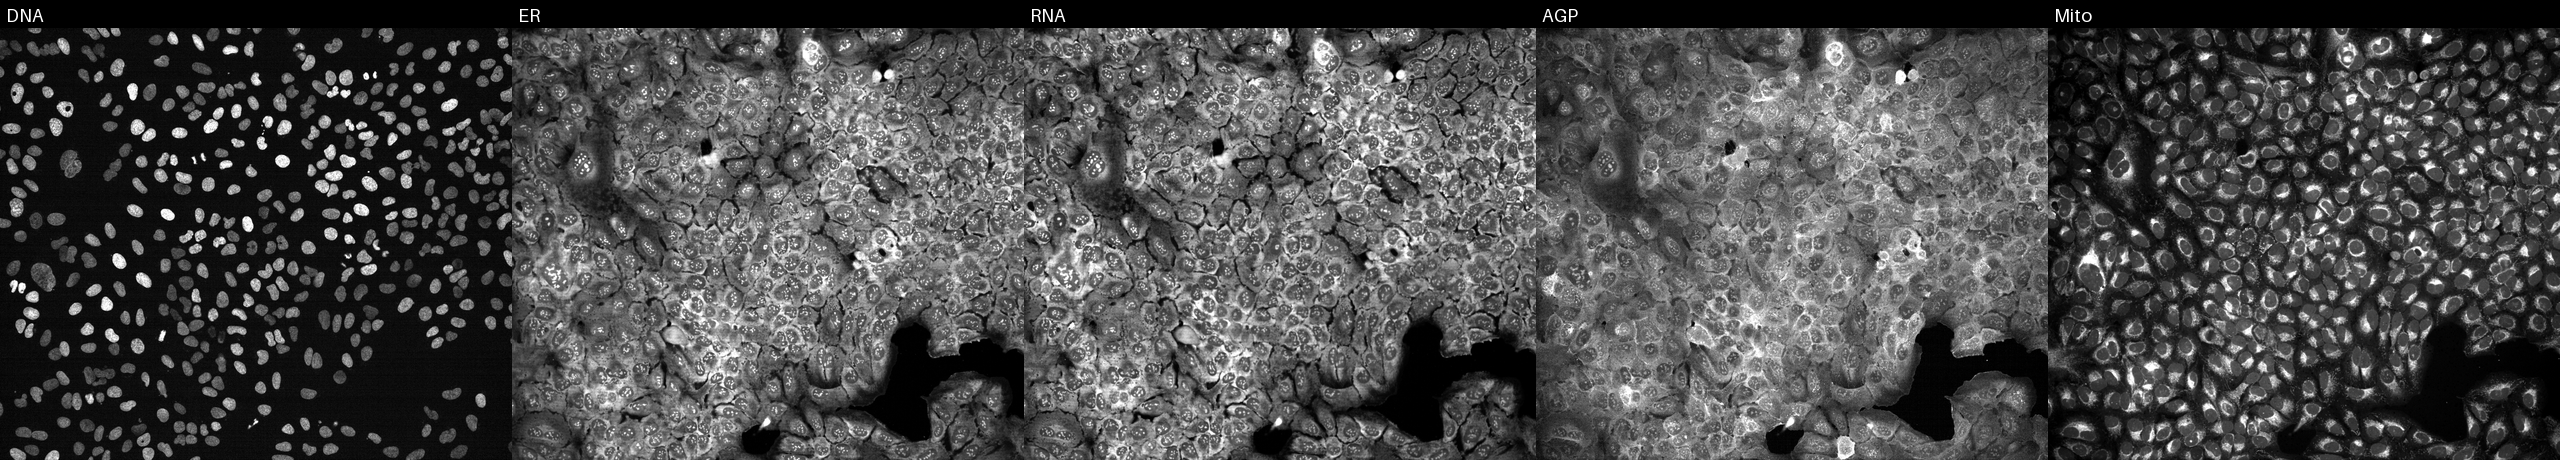
This image strip shows the five Cell Painting channels for a single field of U2OS cells following CRISPR knockout of TXNDC2. From left to right: Hoechst 33342, concanavalin A, SYTO 14, phalloidin and WGA, MitoTracker.